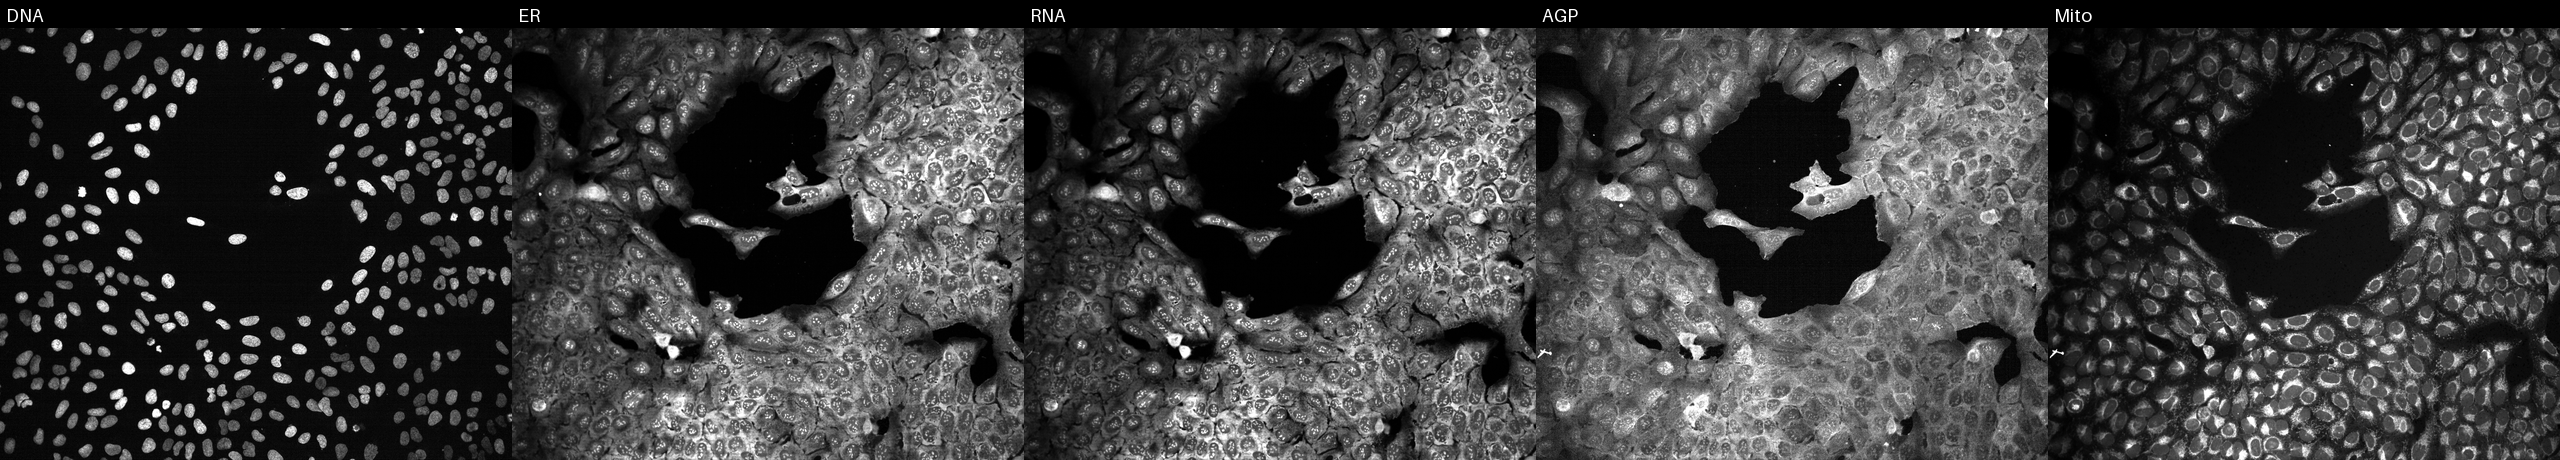
High-content fluorescence microscopy (Cell Painting). Cell line: U2OS. Perturbation: CRISPR-edited to disrupt HCCS (JUMP id JCP2022_803034). Channels (left→right): Hoechst 33342, concanavalin A, SYTO 14, phalloidin and WGA, MitoTracker. Source 13, plate CP-CC9-R3-02, well M21.